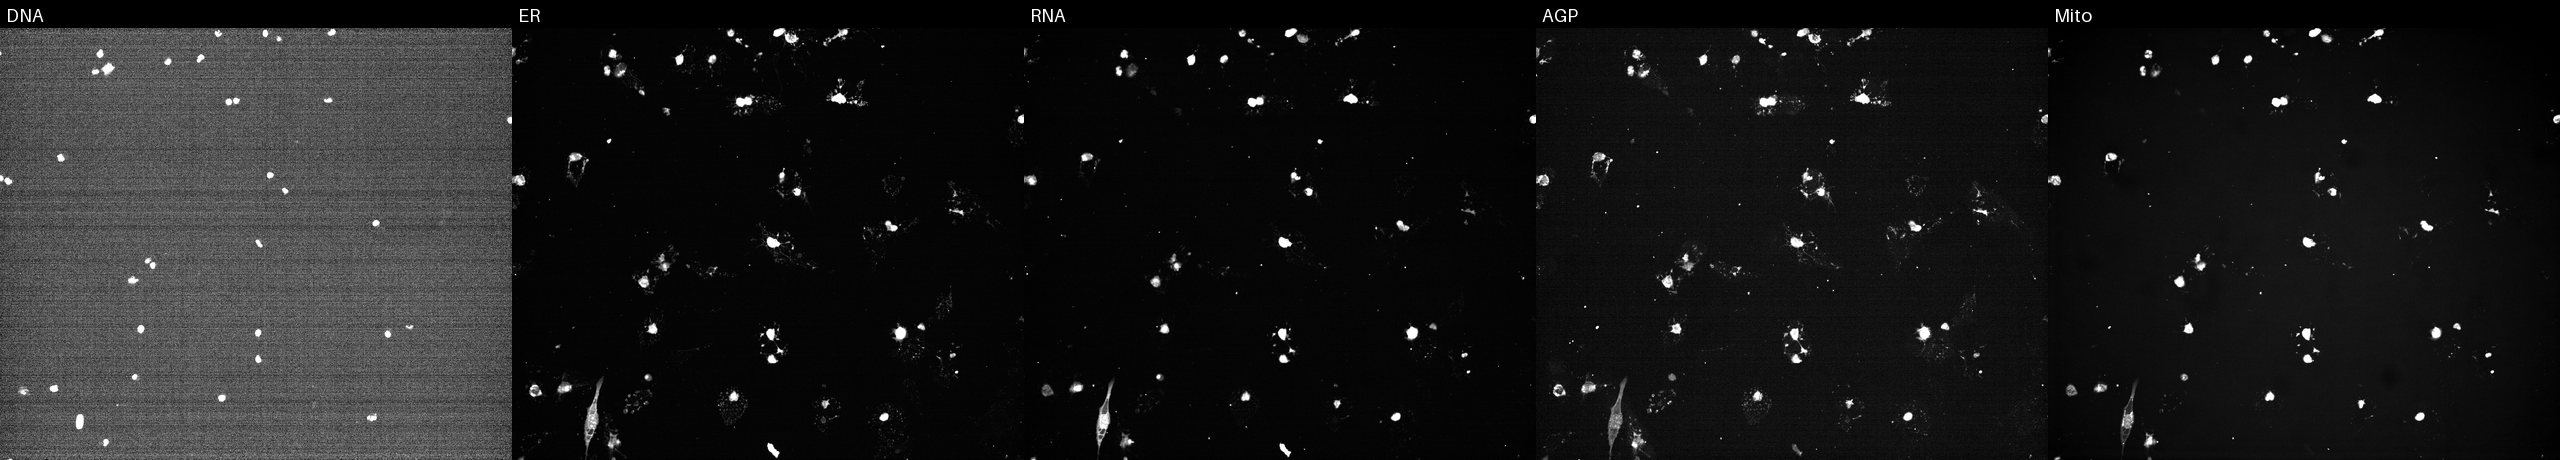
Five-channel Cell Painting image of U2OS cells exposed to a small-molecule compound (InChIKey XUZQTIZWMHMWOC-UHFFFAOYSA-N). Panels show, left to right, DNA, ER, RNA, AGP, and Mito. Source 7, plate CP2-SC1-25, well K13.